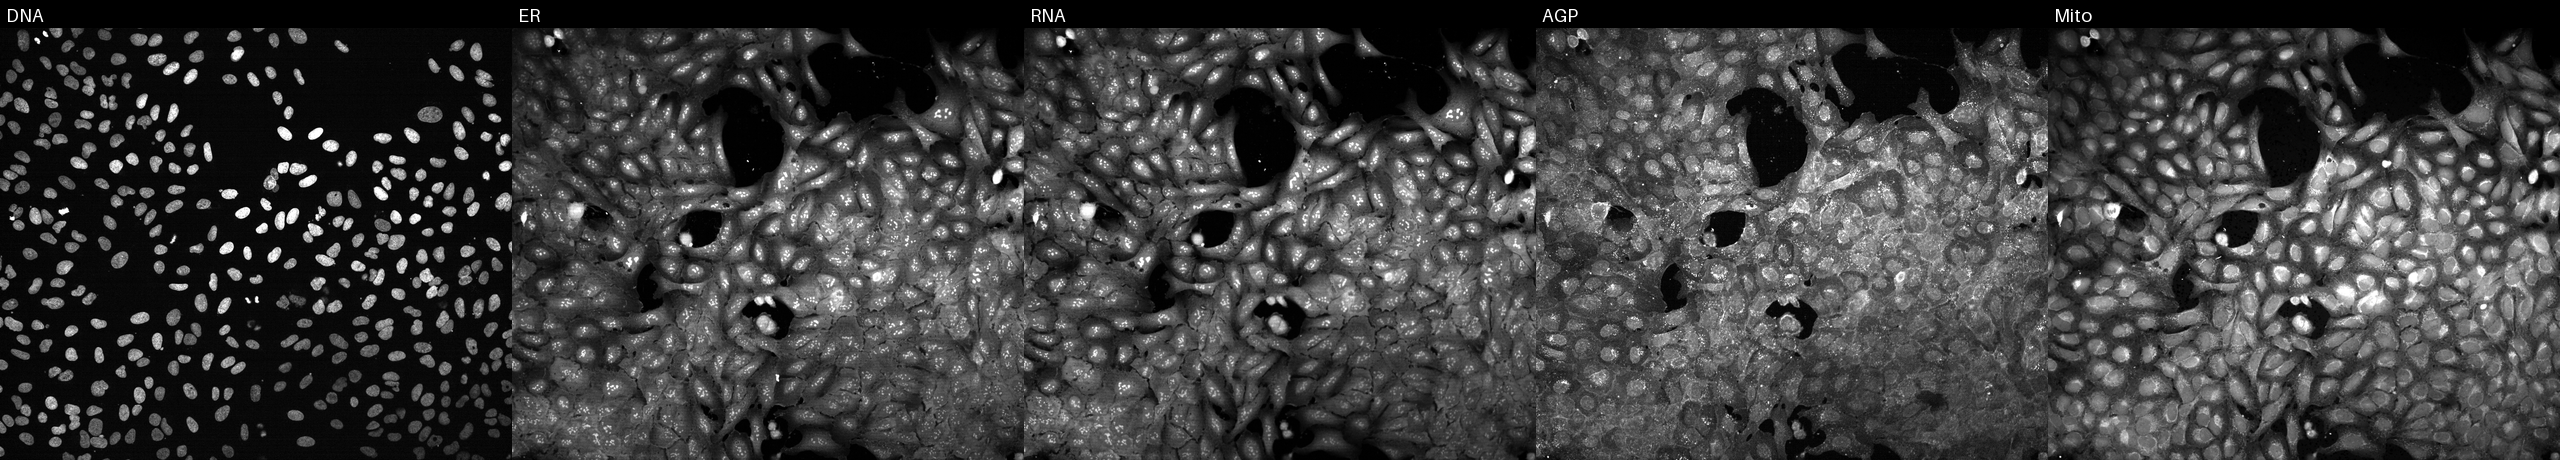
High-content fluorescence microscopy (Cell Painting). Cell line: U2OS. Perturbation: CRISPR-edited to disrupt PDGFB. The five panels, left to right, show DNA (nuclei); ER (endoplasmic reticulum); RNA (nucleoli and cytoplasmic RNA); AGP (actin cytoskeleton, Golgi, and plasma membrane); Mito (mitochondria).